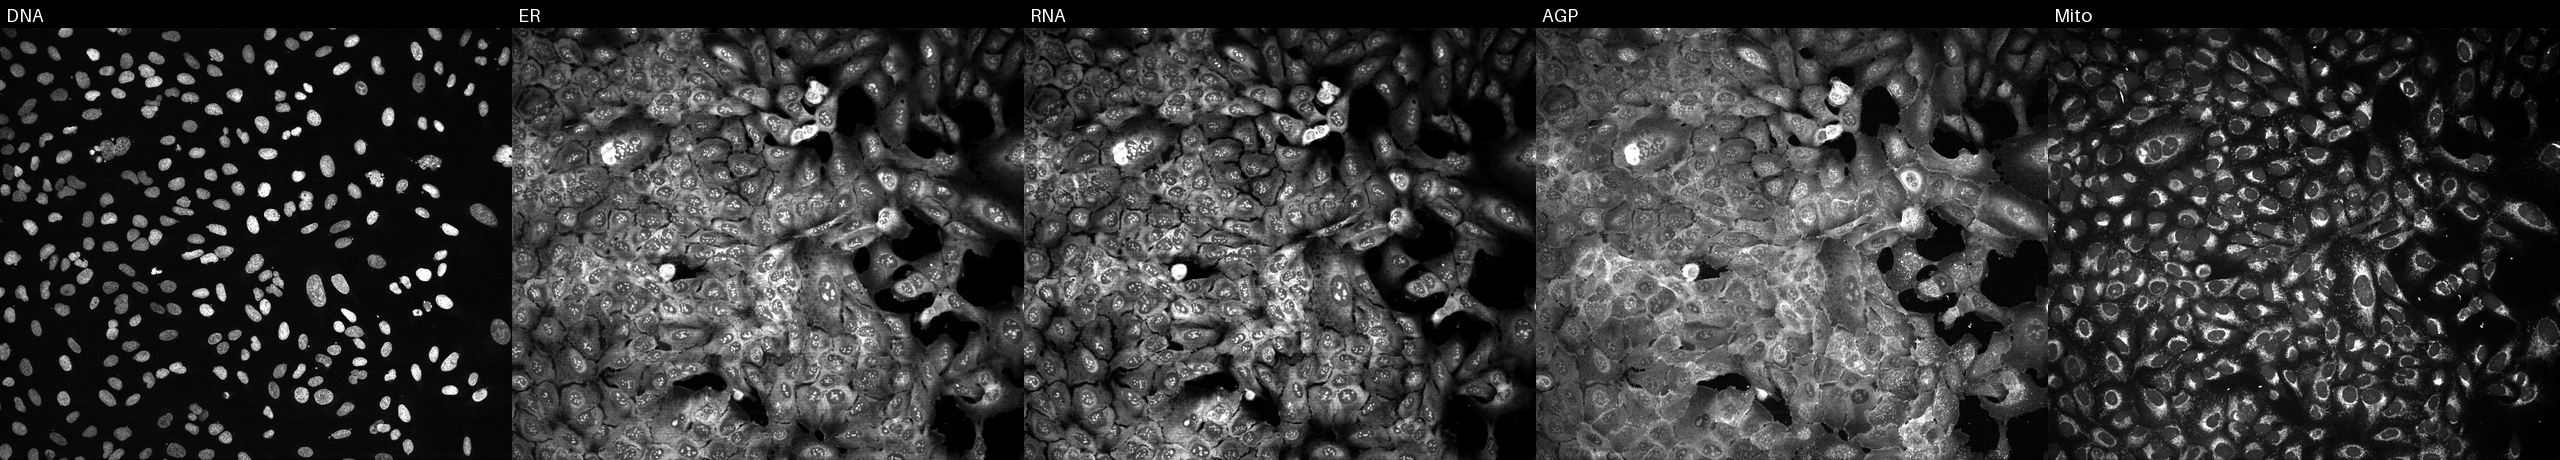
JUMP Cell Painting — CRISPR plate. U2OS cells CRISPR-edited to disrupt AMDHD2. Channels (left→right): Hoechst 33342, concanavalin A, SYTO 14, phalloidin and WGA, MitoTracker.